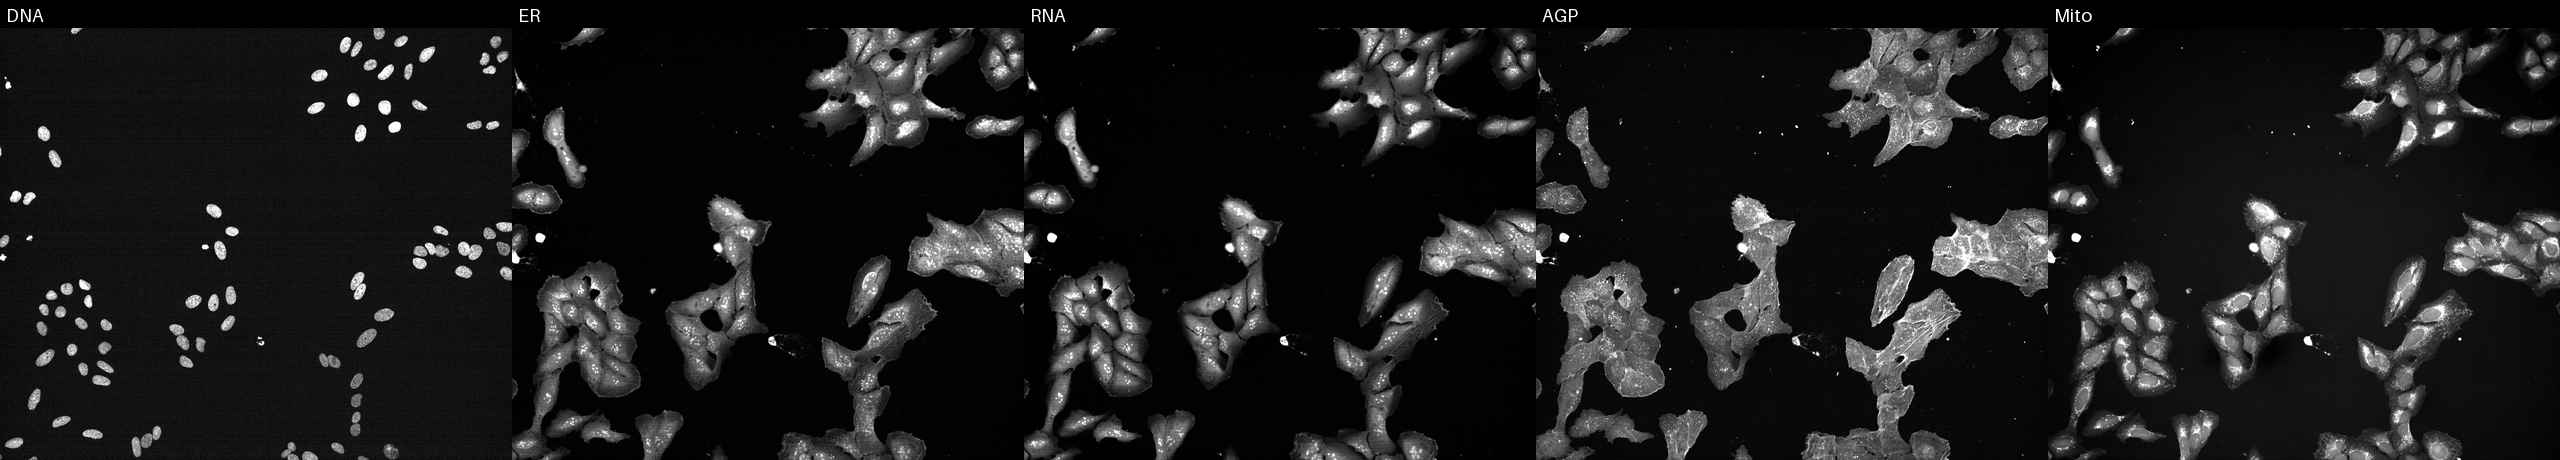
This image strip shows the five Cell Painting channels for a single field of U2OS cells exposed to a small-molecule compound (InChIKey OQQVFCKUDYMWGV-UHFFFAOYSA-N). Channels (left→right): DNA (nuclei); ER (endoplasmic reticulum); RNA (nucleoli and cytoplasmic RNA); AGP (actin cytoskeleton, Golgi, and plasma membrane); Mito (mitochondria). Source 7, plate CP2-SC1-25, well M14.